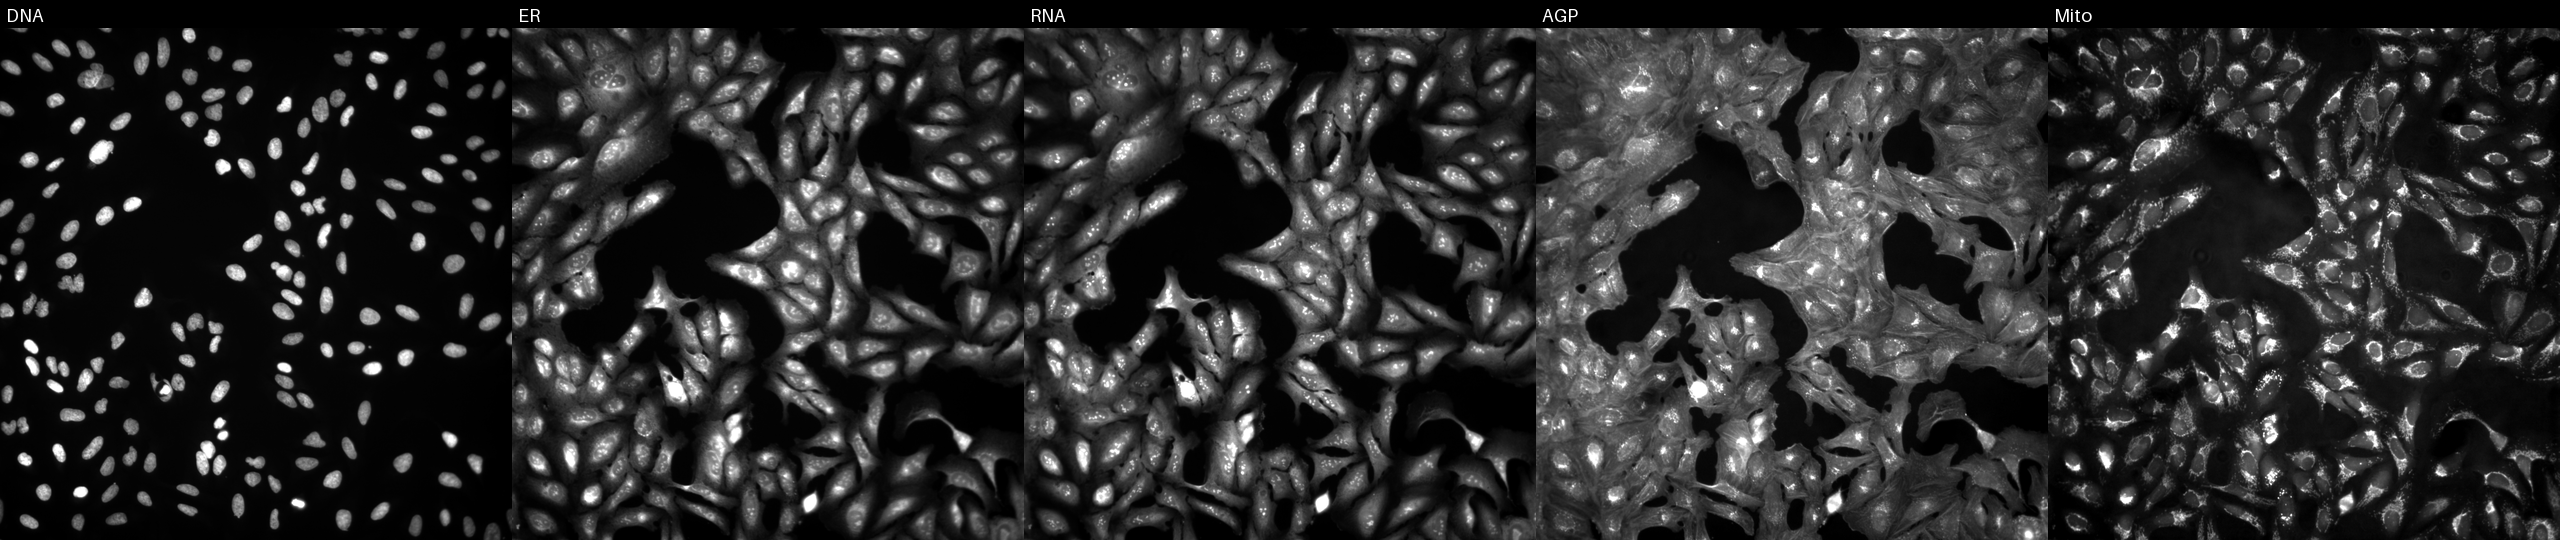
Five-channel Cell Painting image of U2OS cells untreated (empty-well control) (JUMP id JCP2022_999999). From left to right: Hoechst 33342, concanavalin A, SYTO 14, phalloidin and WGA, MitoTracker.